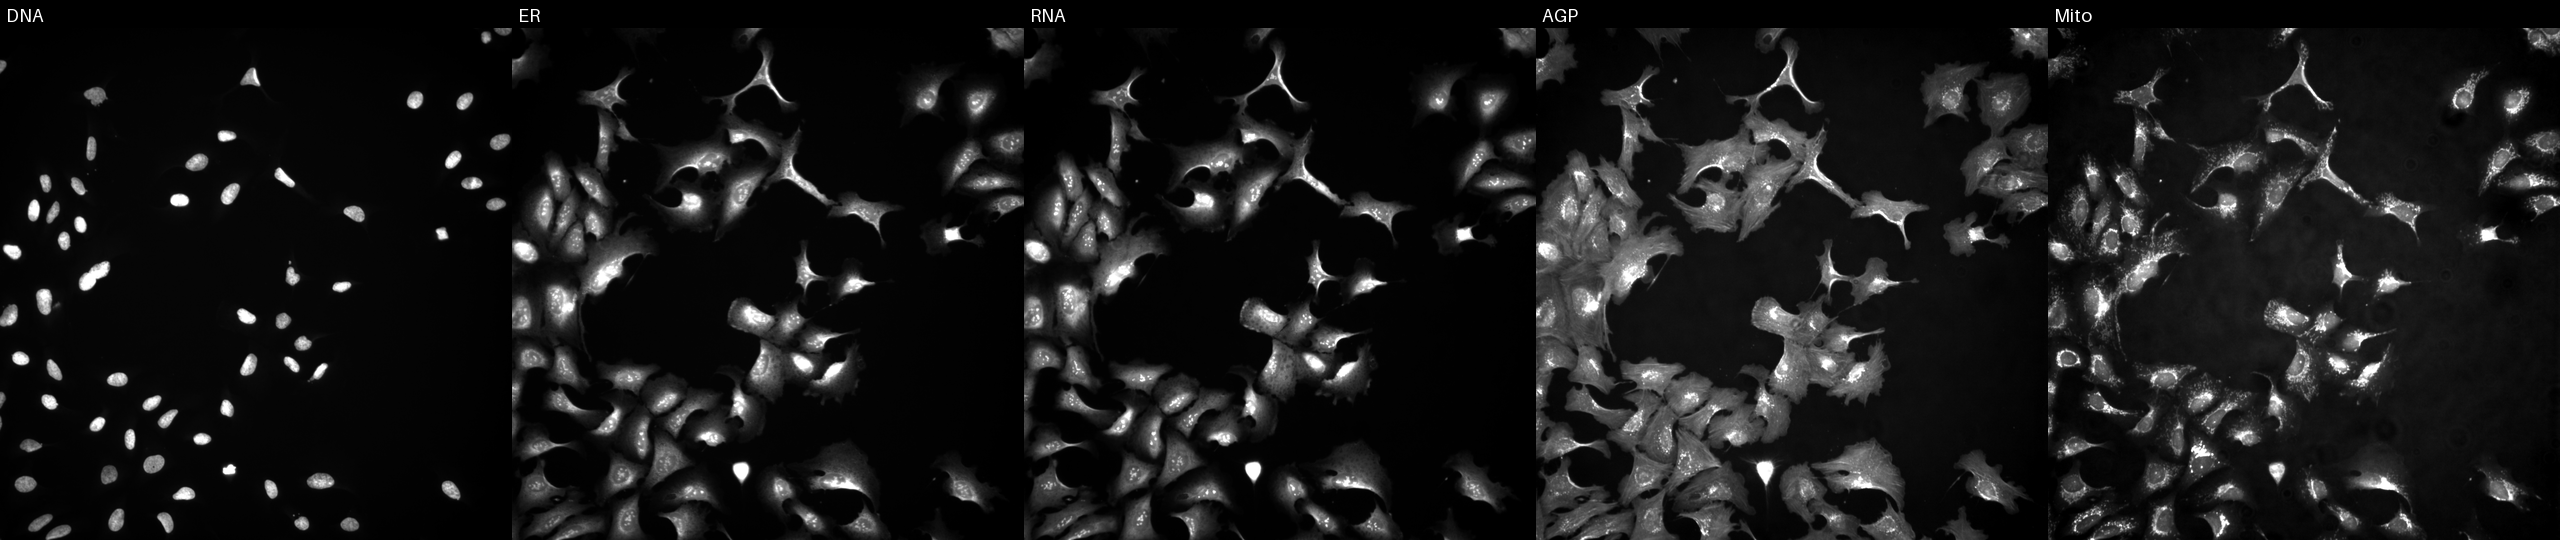
High-content fluorescence microscopy (Cell Painting). Cell line: U2OS. Perturbation: transduced with an ORF construct for TSSK6. The five panels, left to right, show DNA (nuclei); ER (endoplasmic reticulum); RNA (nucleoli and cytoplasmic RNA); AGP (actin cytoskeleton, Golgi, and plasma membrane); Mito (mitochondria). Source 4, plate BR00123945, well I09.